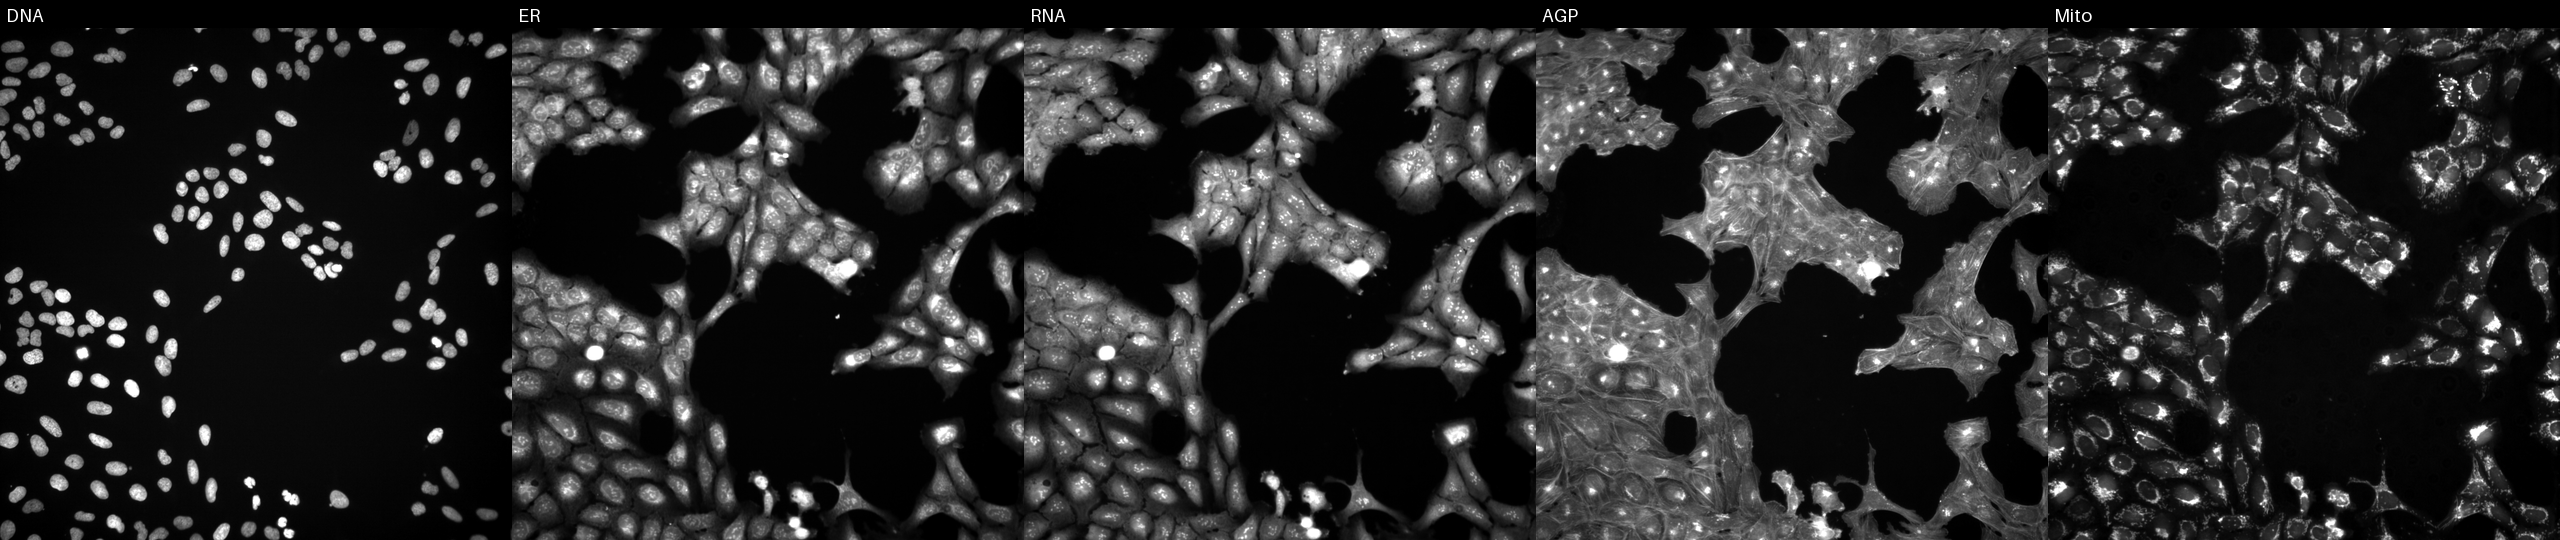
JUMP Cell Painting — TARGET2 plate. U2OS cells perturbed with a small-molecule compound (InChIKey RIKMMFOAQPJVMX-UHFFFAOYSA-N). Panels show, left to right, Hoechst 33342, concanavalin A, SYTO 14, phalloidin and WGA, MitoTracker.